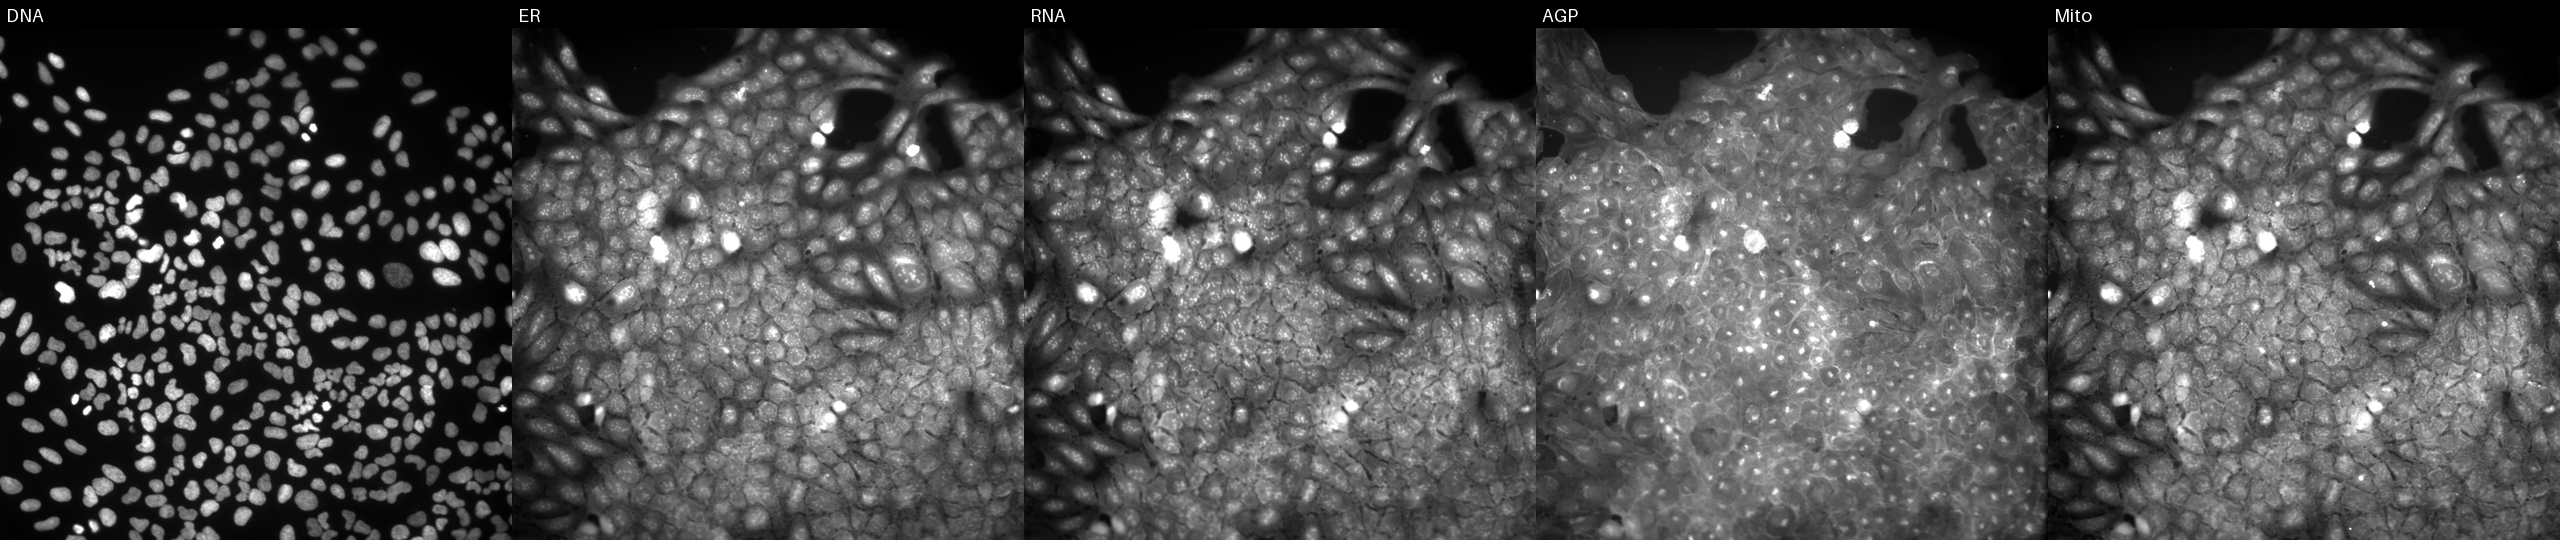
JUMP Cell Painting — COMPOUND plate. U2OS cells perturbed with a small-molecule compound [SMILES: COC(=O)CN1C(=O)SC(=Cc2ccc(-c3cccc(C(=O)O)c3C)o2)C1=O]. Channels (left→right): Hoechst 33342, concanavalin A, SYTO 14, phalloidin and WGA, MitoTracker.